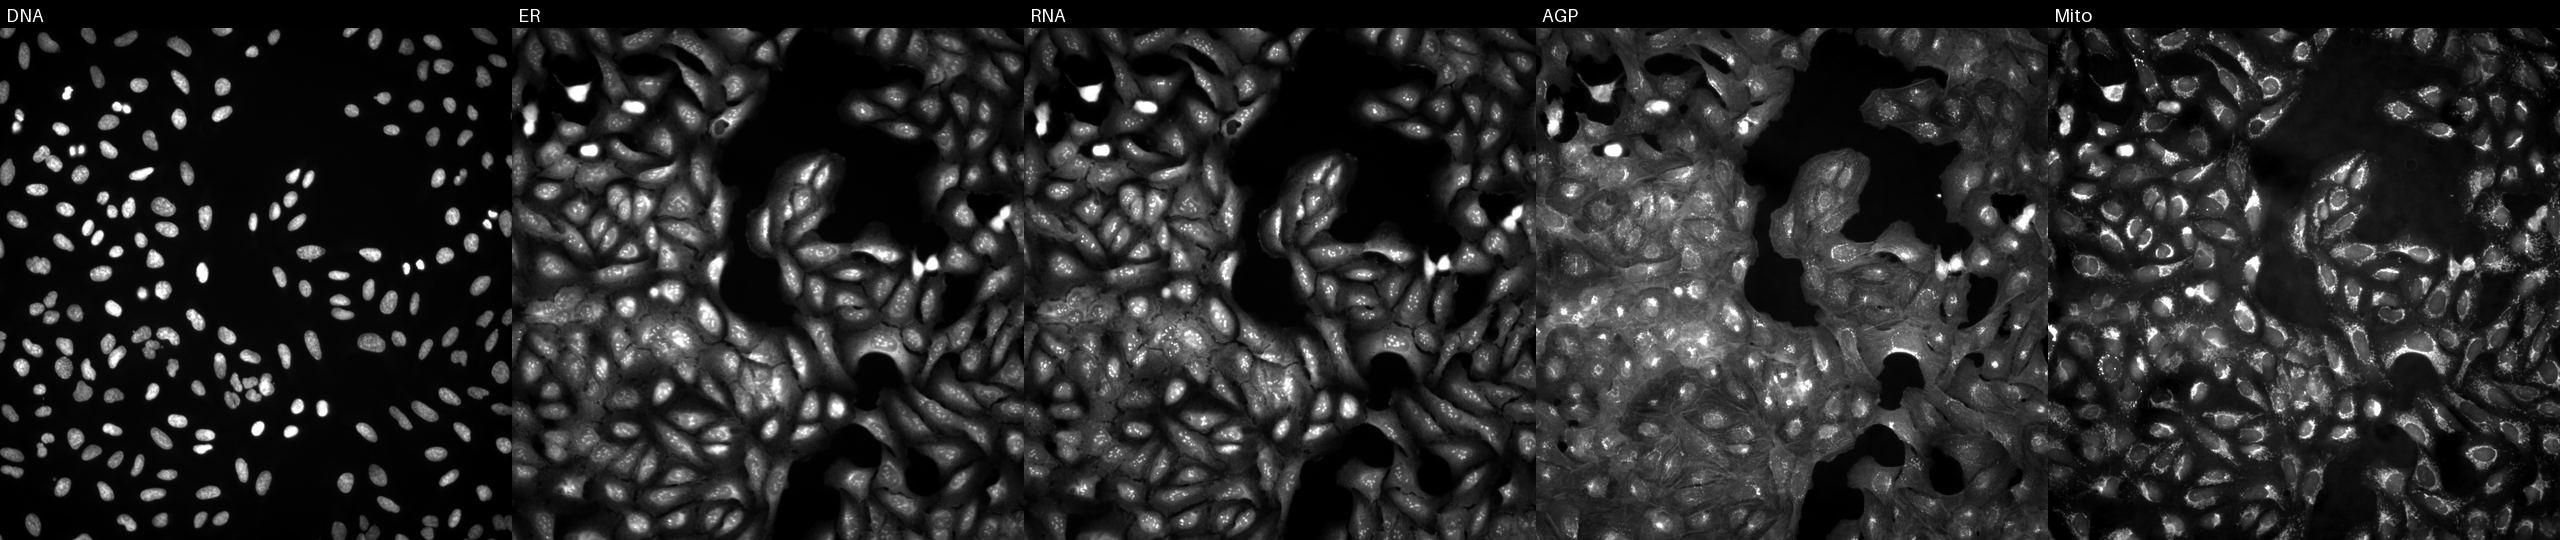
U2OS cells, Cell Painting assay, in an empty control well (no perturbation) (JUMP id JCP2022_999999). Panels show, left to right, DNA, ER, RNA, AGP, and Mito. Each panel is percentile-stretched 16-bit fluorescence. Source 4, plate BR00123946, well K09.